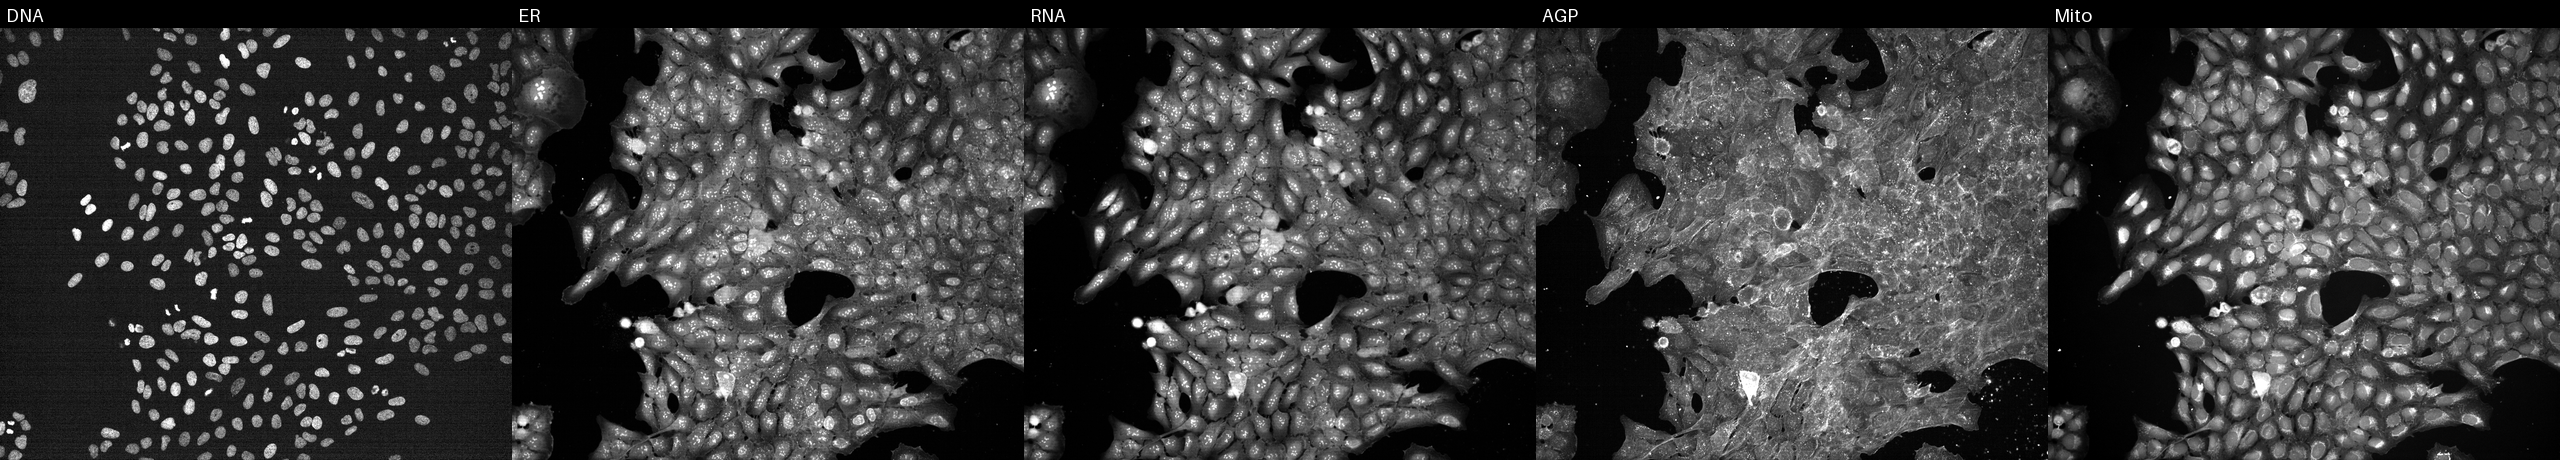
This image strip shows the five Cell Painting channels for a single field of U2OS cells treated with DMSO vehicle only (negative control). Channels (left→right): DNA (nuclei); ER (endoplasmic reticulum); RNA (nucleoli and cytoplasmic RNA); AGP (actin cytoskeleton, Golgi, and plasma membrane); Mito (mitochondria).